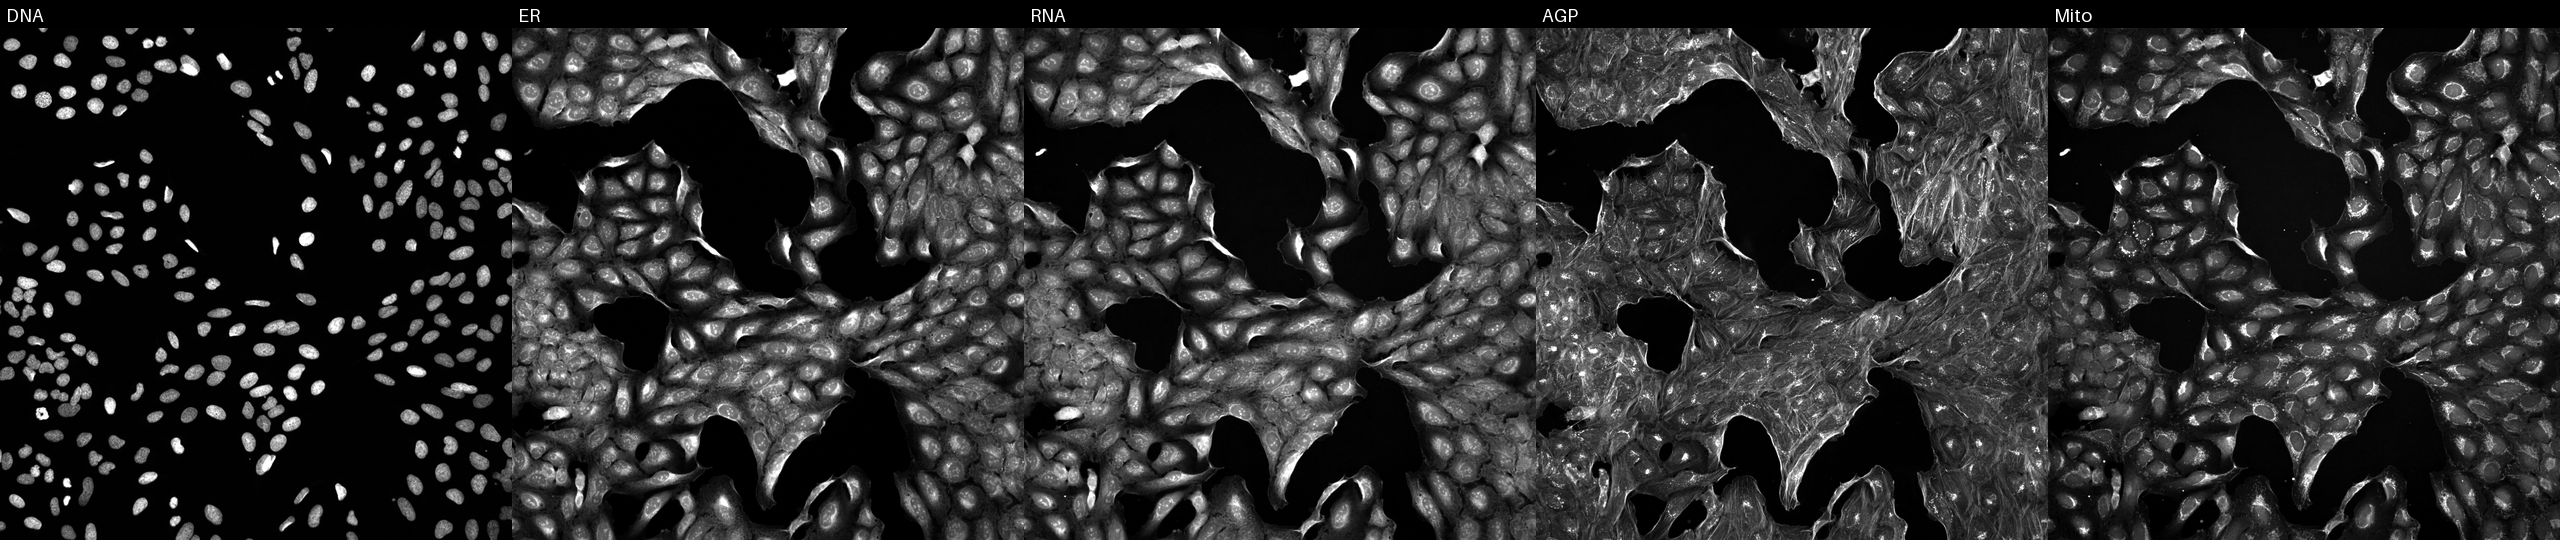
Panels show, left to right, DNA (nuclei); ER (endoplasmic reticulum); RNA (nucleoli and cytoplasmic RNA); AGP (actin cytoskeleton, Golgi, and plasma membrane); Mito (mitochondria). U2OS osteosarcoma cells exposed to DMSO alone as a negative control (JUMP id JCP2022_033924). Cell Painting assay, JUMP-CP dataset. Source 5, plate ACPJUM051, well D09.